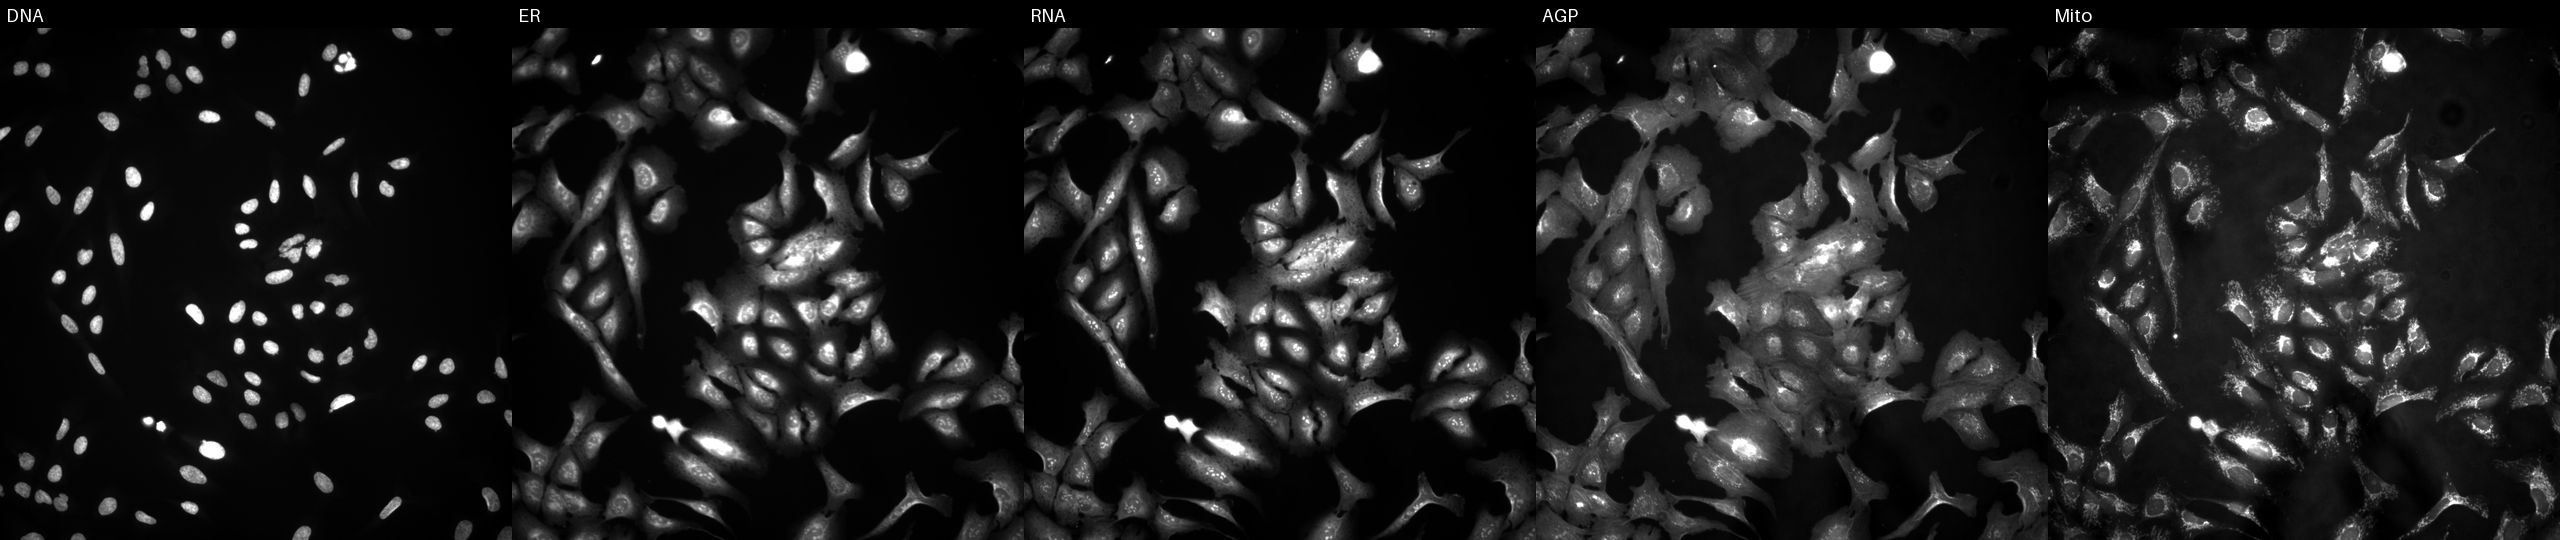
From left to right: DNA, ER, RNA, AGP, and Mito. U2OS osteosarcoma cells overexpressing RAB14 via ORF transduction (JUMP id JCP2022_907774). Cell Painting assay, JUMP-CP dataset.